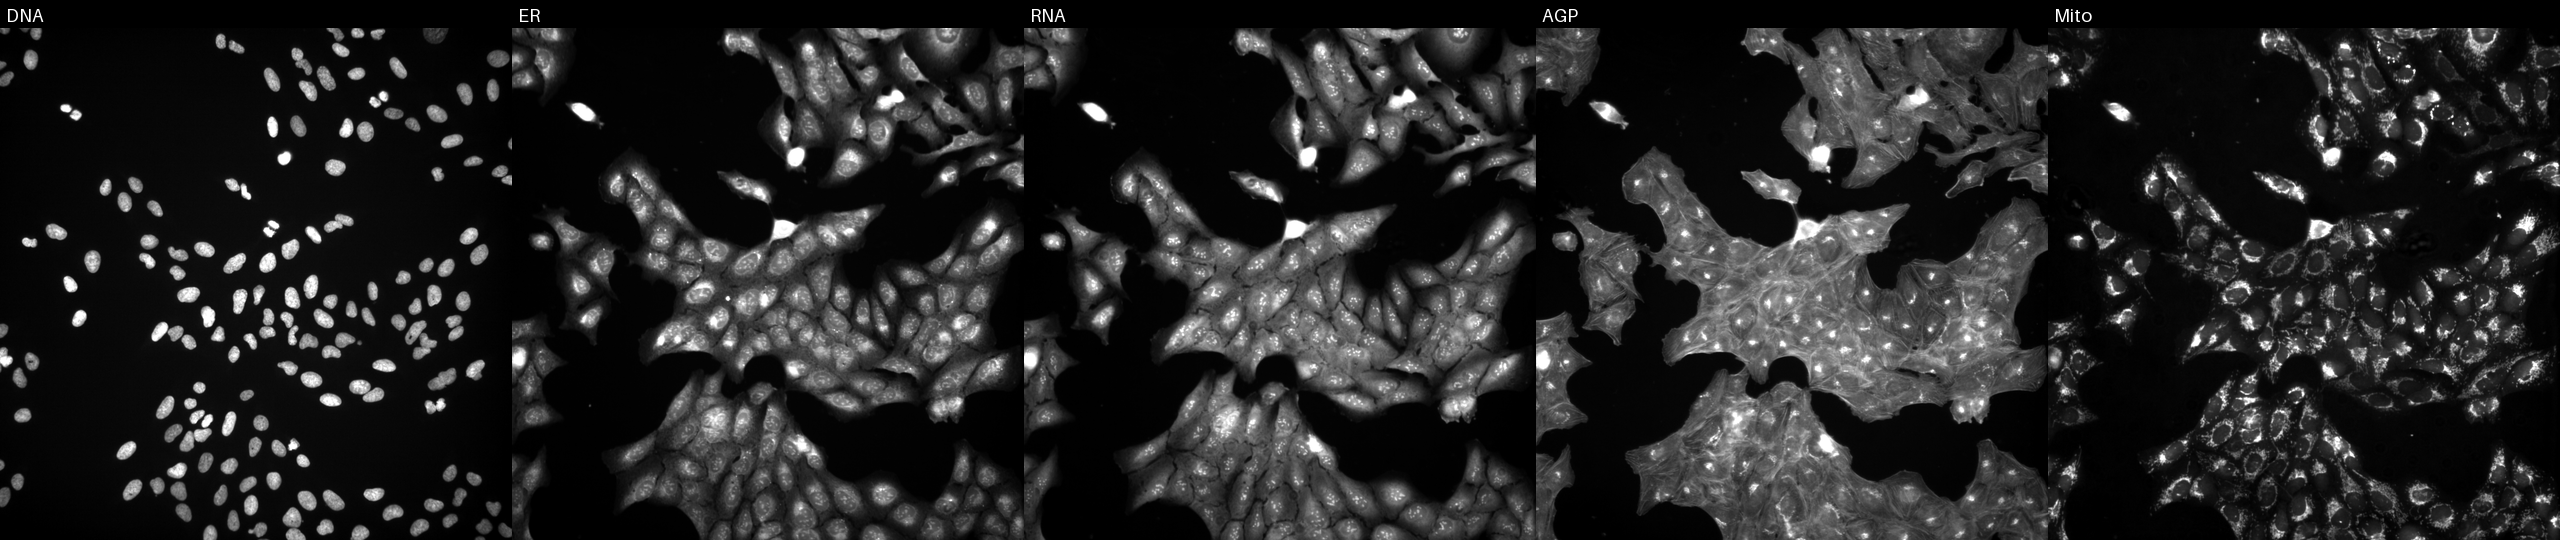
High-content fluorescence microscopy (Cell Painting). Cell line: U2OS. Perturbation: perturbed with a small-molecule compound [SMILES: Cc1cc(C)c2nc(-c3ccccn3)cc(C(=O)Nc3ccc(S(=O)(=O)N=c4o[nH]c(C)c4C)cc3)c2c1]. From left to right: Hoechst 33342, concanavalin A, SYTO 14, phalloidin and WGA, MitoTracker.